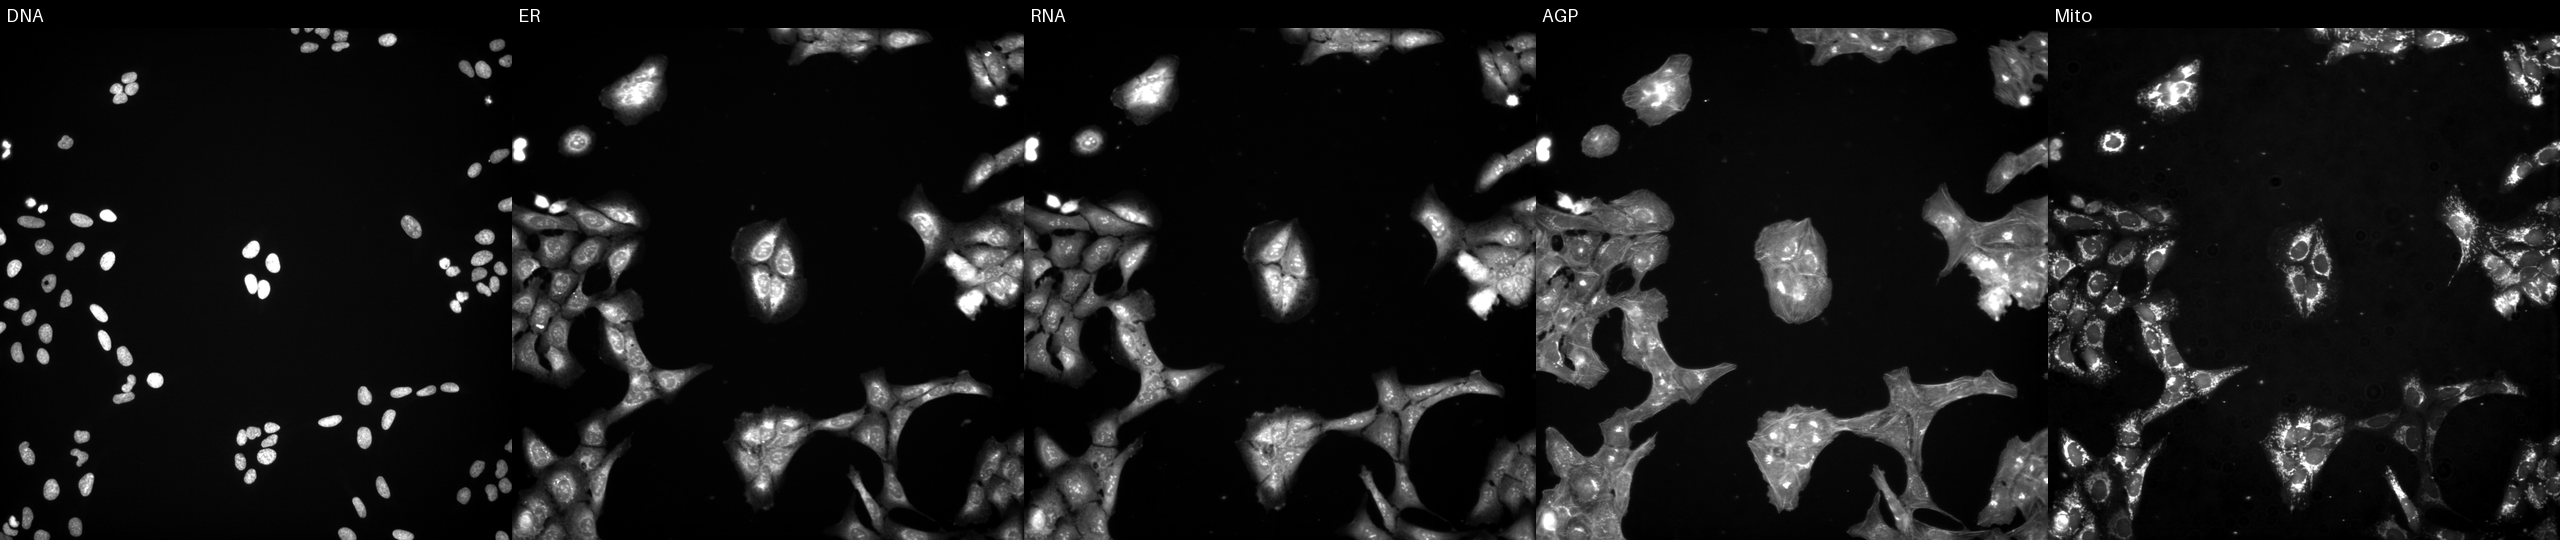
This image strip shows the five Cell Painting channels for a single field of U2OS cells exposed to a small-molecule compound (InChIKey SWAREJSEYHCODV-UHFFFAOYSA-N) (JUMP id JCP2022_085978). The five panels, left to right, show DNA, ER, RNA, AGP, and Mito.